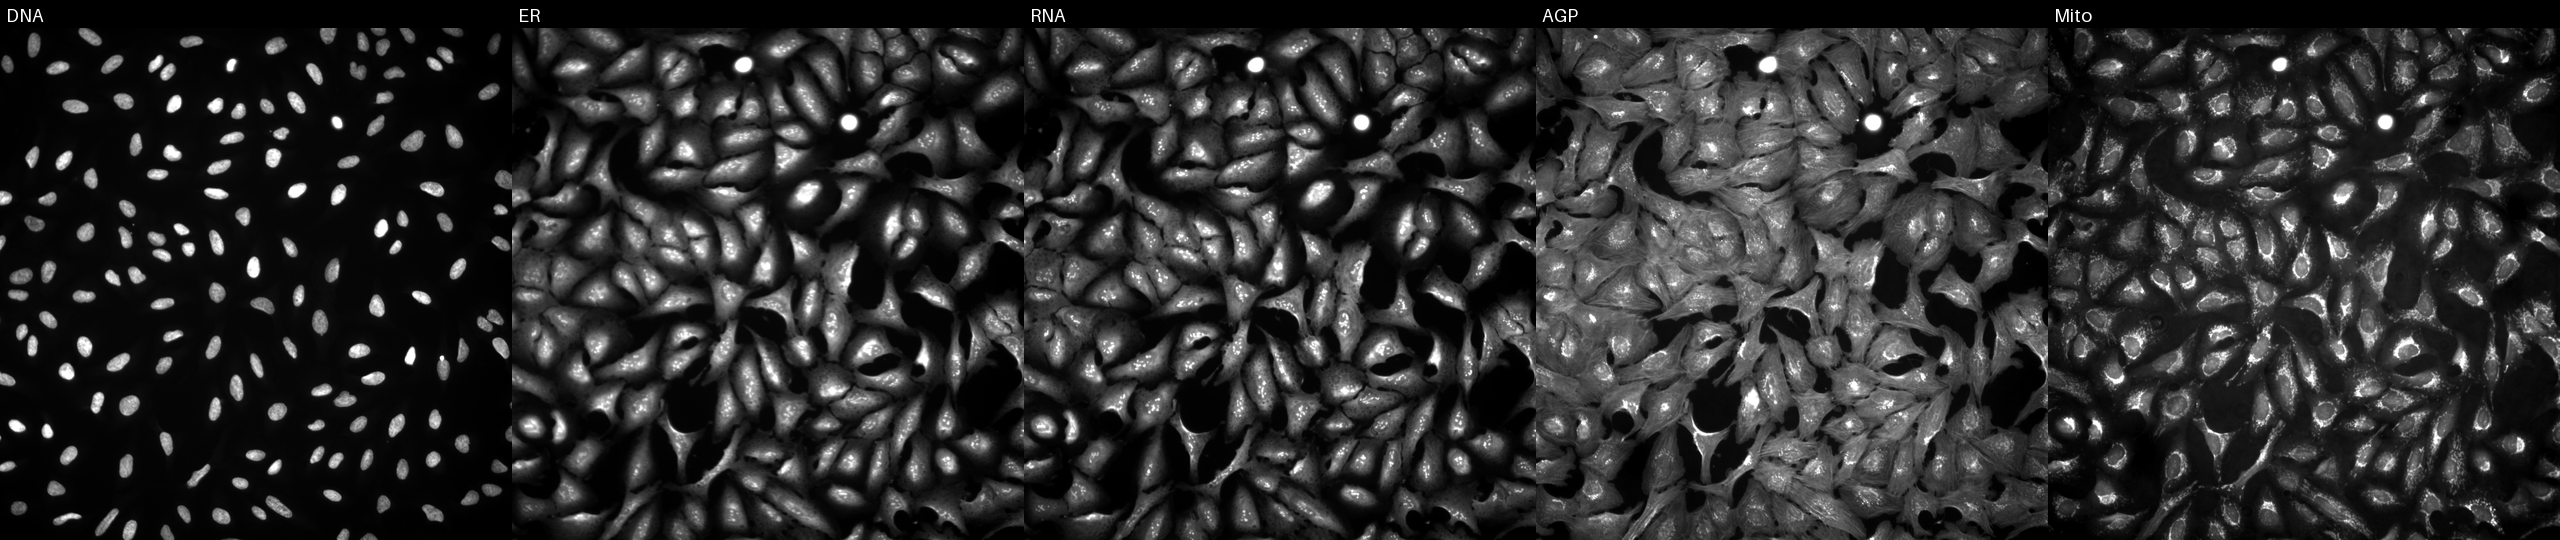
This image strip shows the five Cell Painting channels for a single field of U2OS cells expressing LUCIFERASE (ORF negative control) (JUMP id JCP2022_915130). The five panels, left to right, show Hoechst 33342, concanavalin A, SYTO 14, phalloidin and WGA, MitoTracker. Source 4, plate BR00124784, well H03.